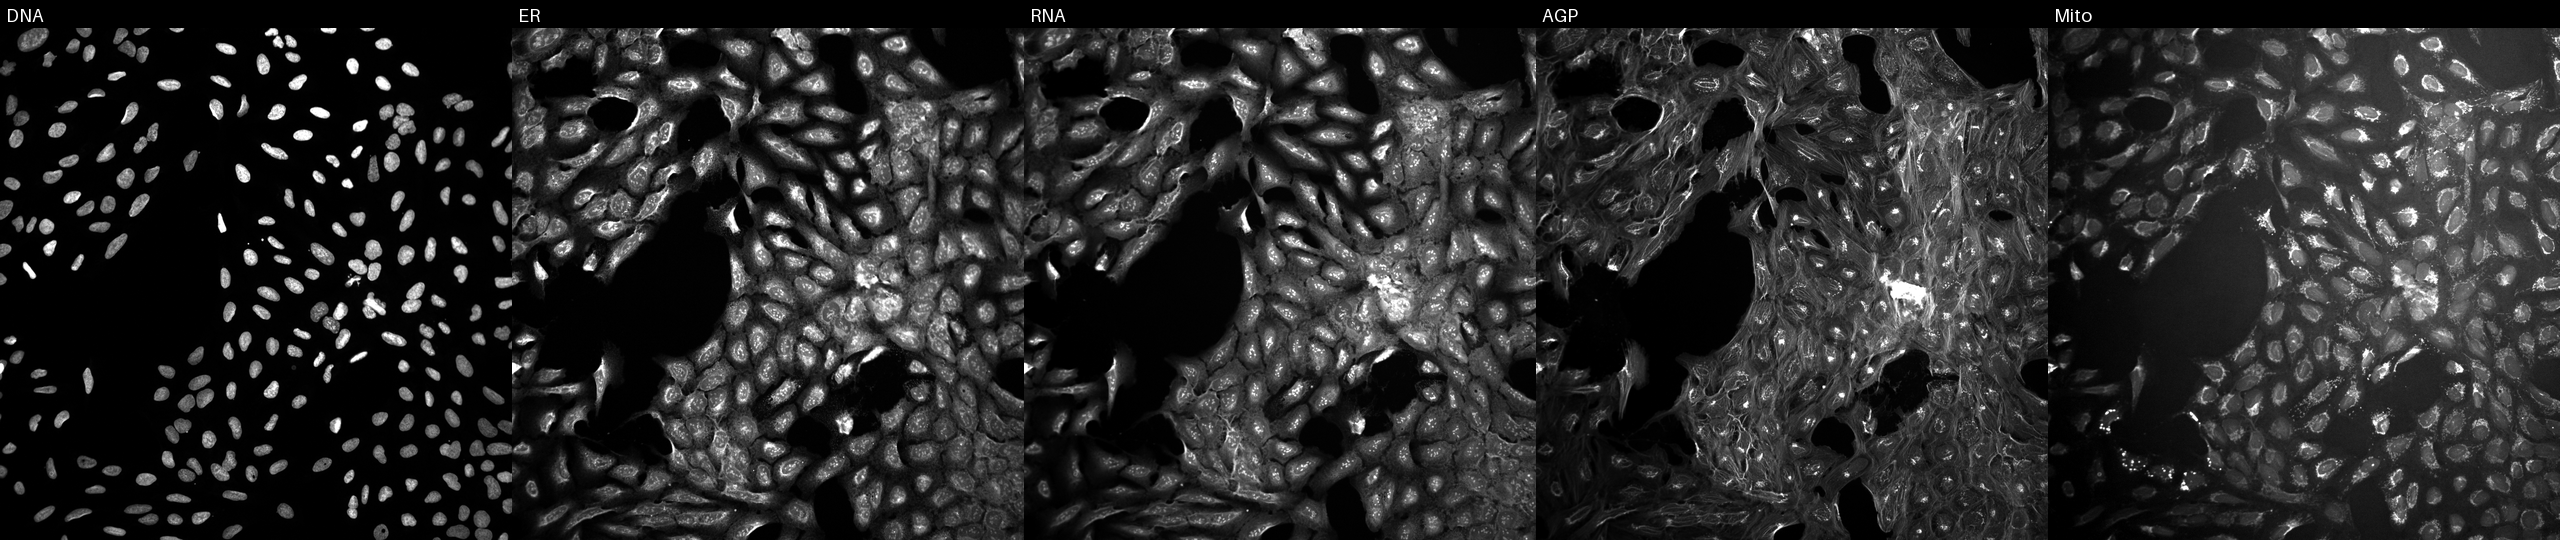
Channels (left→right): DNA, ER, RNA, AGP, and Mito. U2OS osteosarcoma cells exposed to DMSO alone as a negative control (JUMP id JCP2022_033924). Cell Painting assay, JUMP-CP dataset. Source 10, plate Dest210531-152324, well I23.